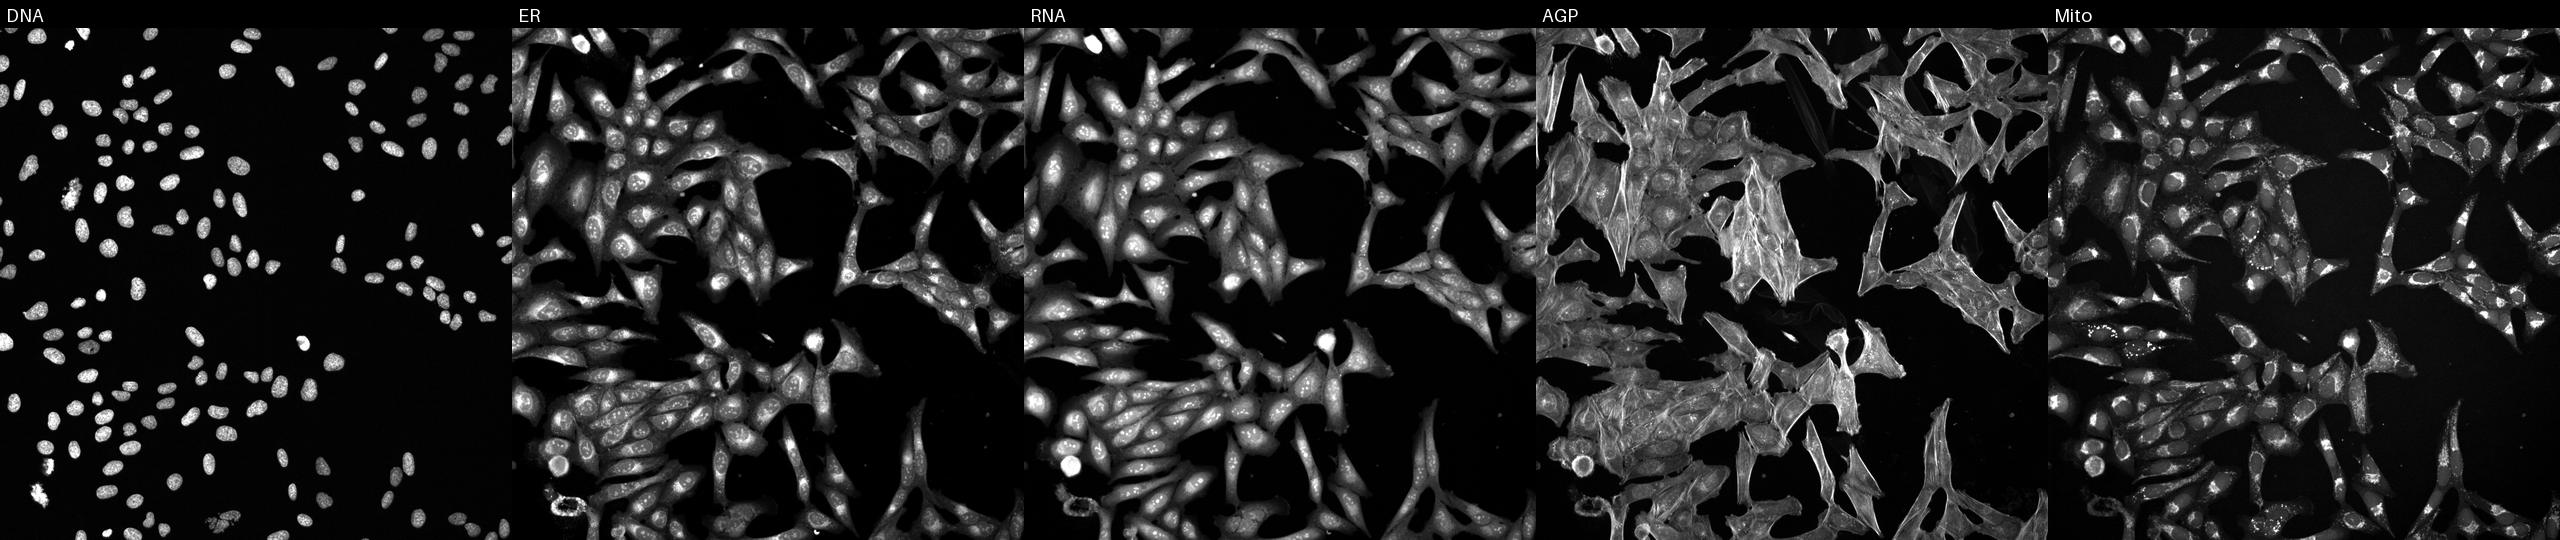
U2OS cells, Cell Painting assay, treated with a small-molecule compound (InChIKey ICJVGRKXNIDICO-UHFFFAOYSA-N). Panels show, left to right, DNA, ER, RNA, AGP, and Mito. Each panel is percentile-stretched 16-bit fluorescence. Source 6, plate 110000293083, well H07.